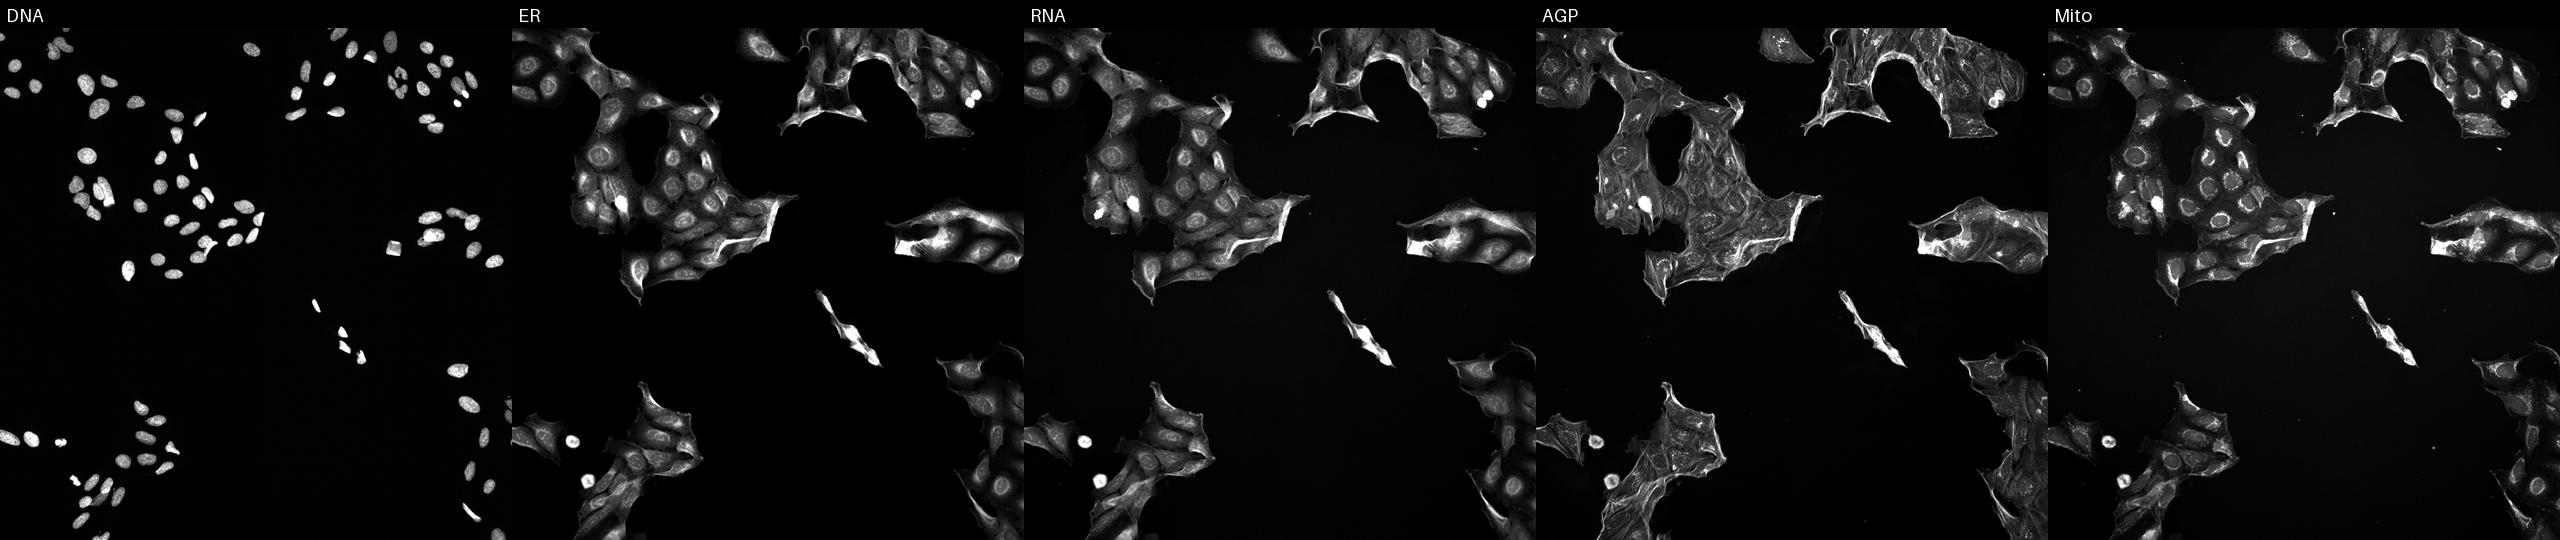
High-content fluorescence microscopy (Cell Painting). Cell line: U2OS. Perturbation: treated with quinidine (positive-control compound). Panels show, left to right, Hoechst 33342, concanavalin A, SYTO 14, phalloidin and WGA, MitoTracker. Source 5, plate ACPJUM051, well A02.